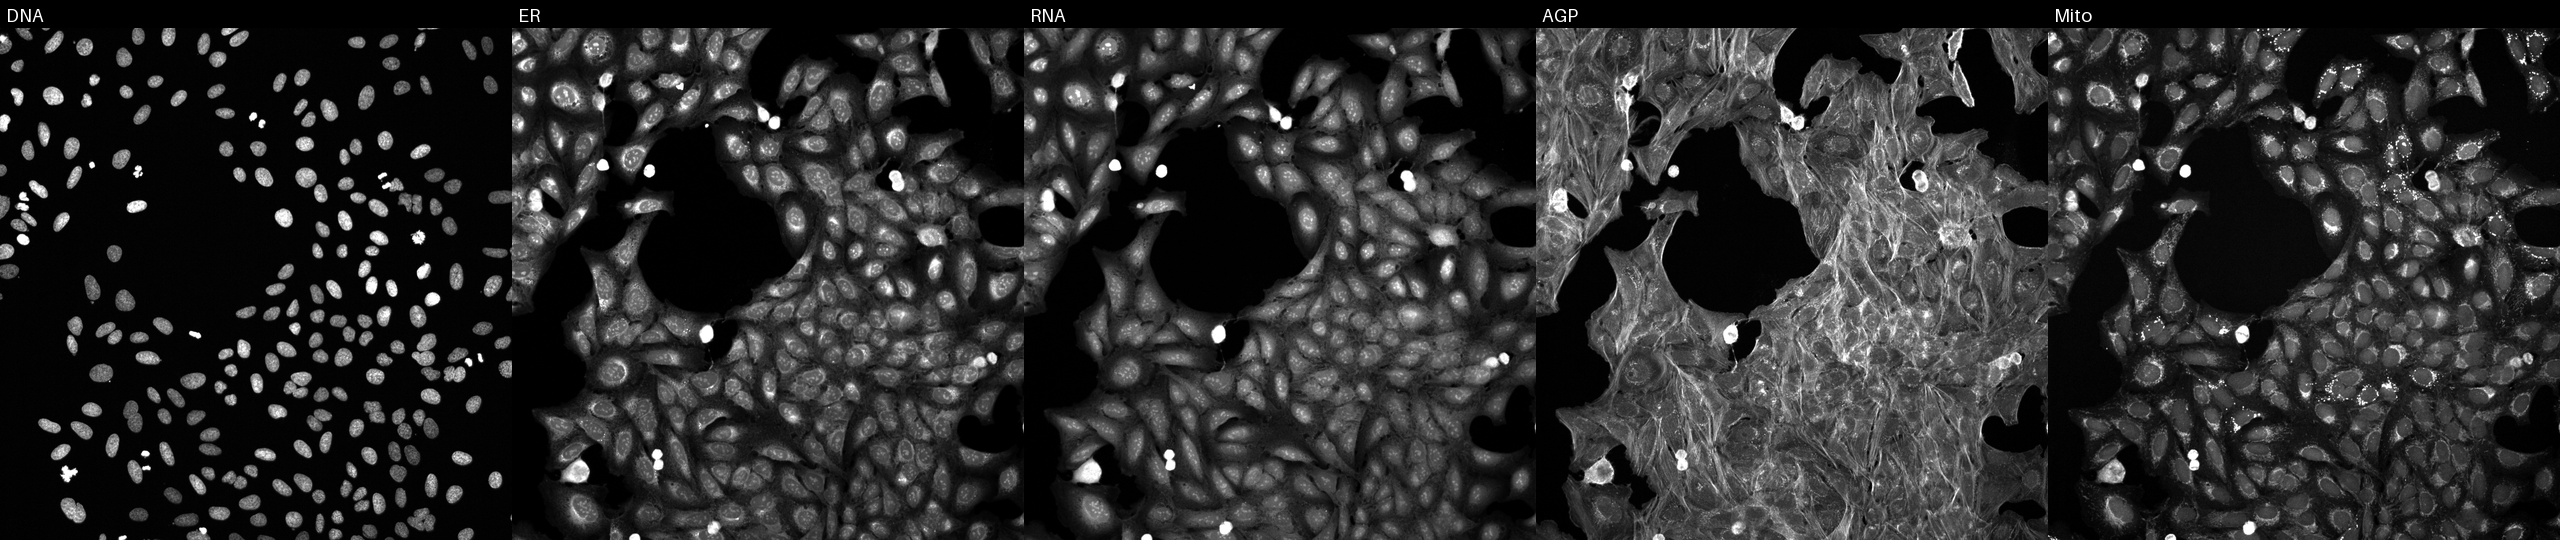
The five panels, left to right, show DNA (nuclei); ER (endoplasmic reticulum); RNA (nucleoli and cytoplasmic RNA); AGP (actin cytoskeleton, Golgi, and plasma membrane); Mito (mitochondria). U2OS osteosarcoma cells perturbed with a small-molecule compound (InChIKey HULPONUAINYLQQ-UHFFFAOYSA-N) (JUMP id JCP2022_032680). Cell Painting assay, JUMP-CP dataset.